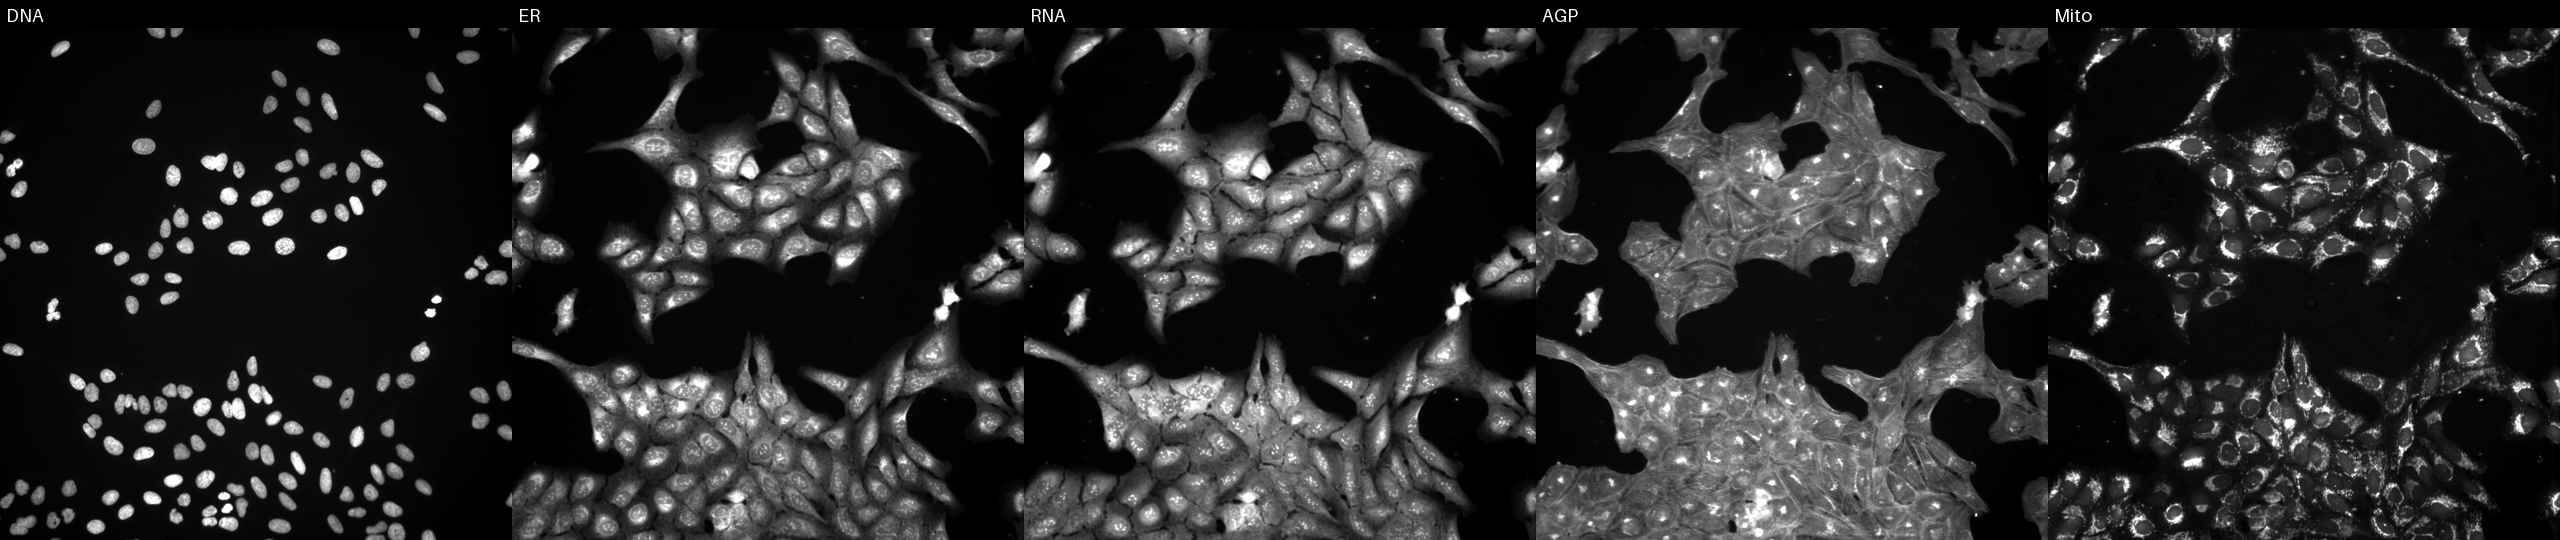
JUMP Cell Painting — COMPOUND plate. U2OS cells exposed to a small-molecule compound (JUMP id JCP2022_045116). Panels show, left to right, DNA, ER, RNA, AGP, and Mito.